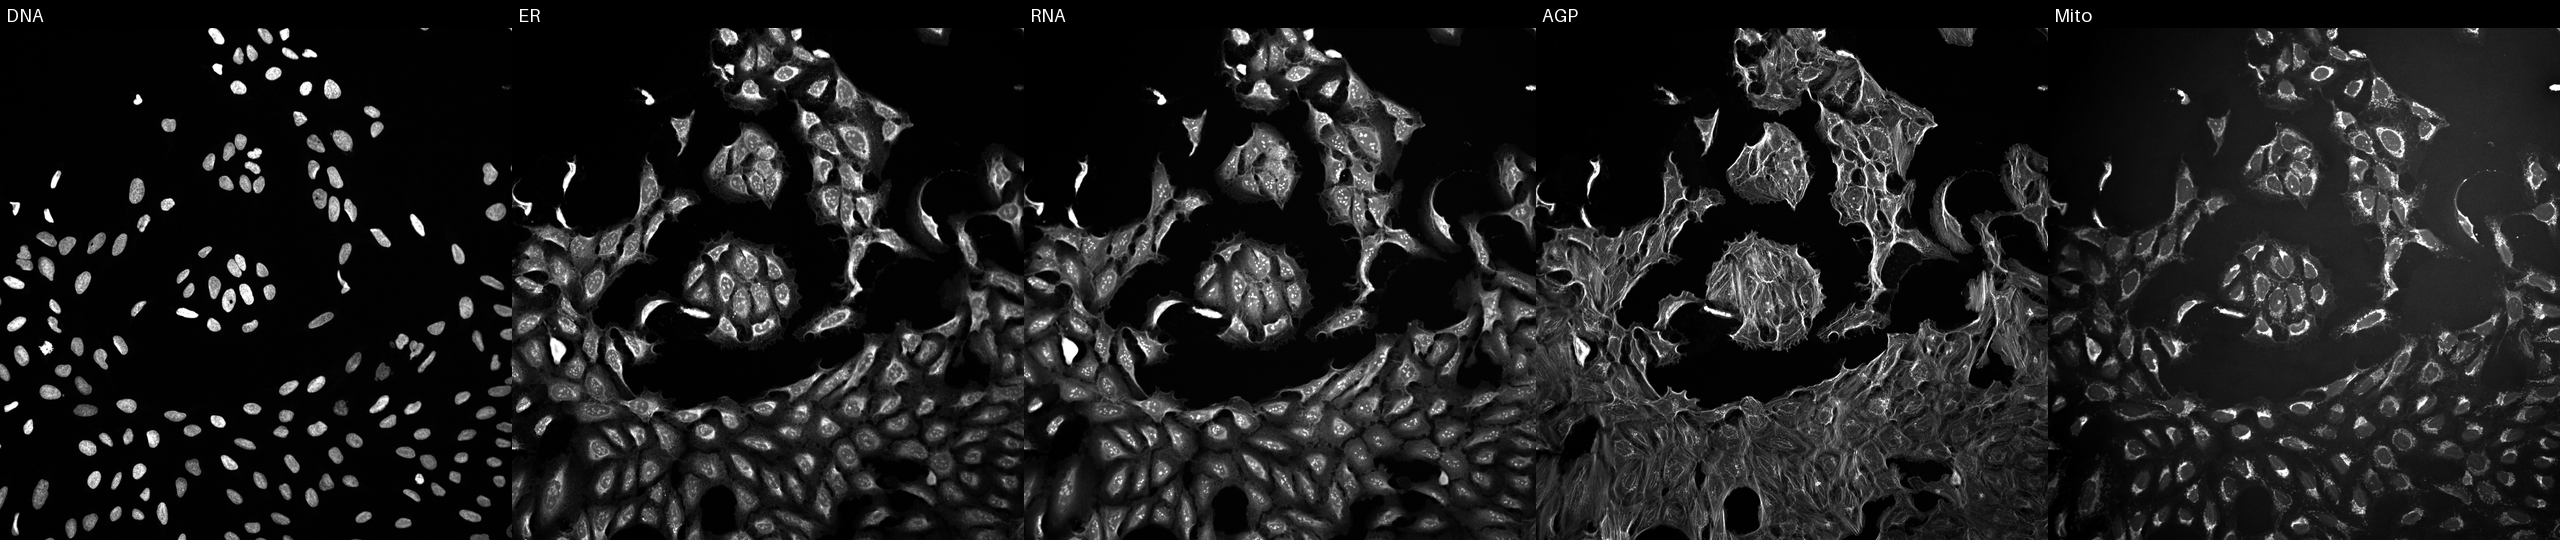
High-content fluorescence microscopy (Cell Painting). Cell line: U2OS. Perturbation: treated with a small-molecule compound (InChIKey PHLBKPHSAVXXEF-UHFFFAOYSA-N) (JUMP id JCP2022_068606). Panels show, left to right, Hoechst 33342, concanavalin A, SYTO 14, phalloidin and WGA, MitoTracker.